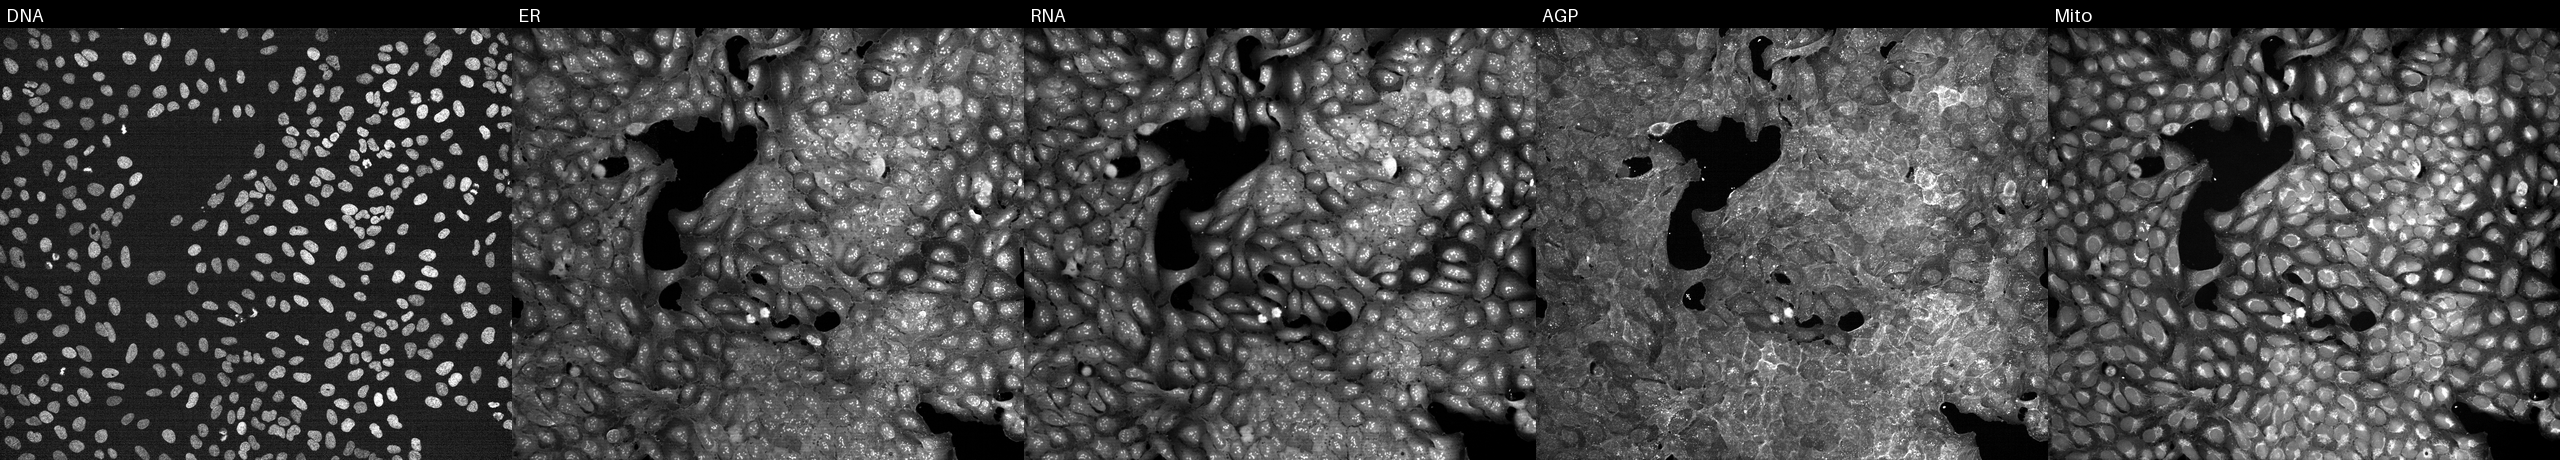
The five panels, left to right, show Hoechst 33342, concanavalin A, SYTO 14, phalloidin and WGA, MitoTracker. U2OS osteosarcoma cells treated with a small-molecule compound (InChIKey PDMUULPVBYQBBK-UHFFFAOYSA-N). Cell Painting assay, JUMP-CP dataset.